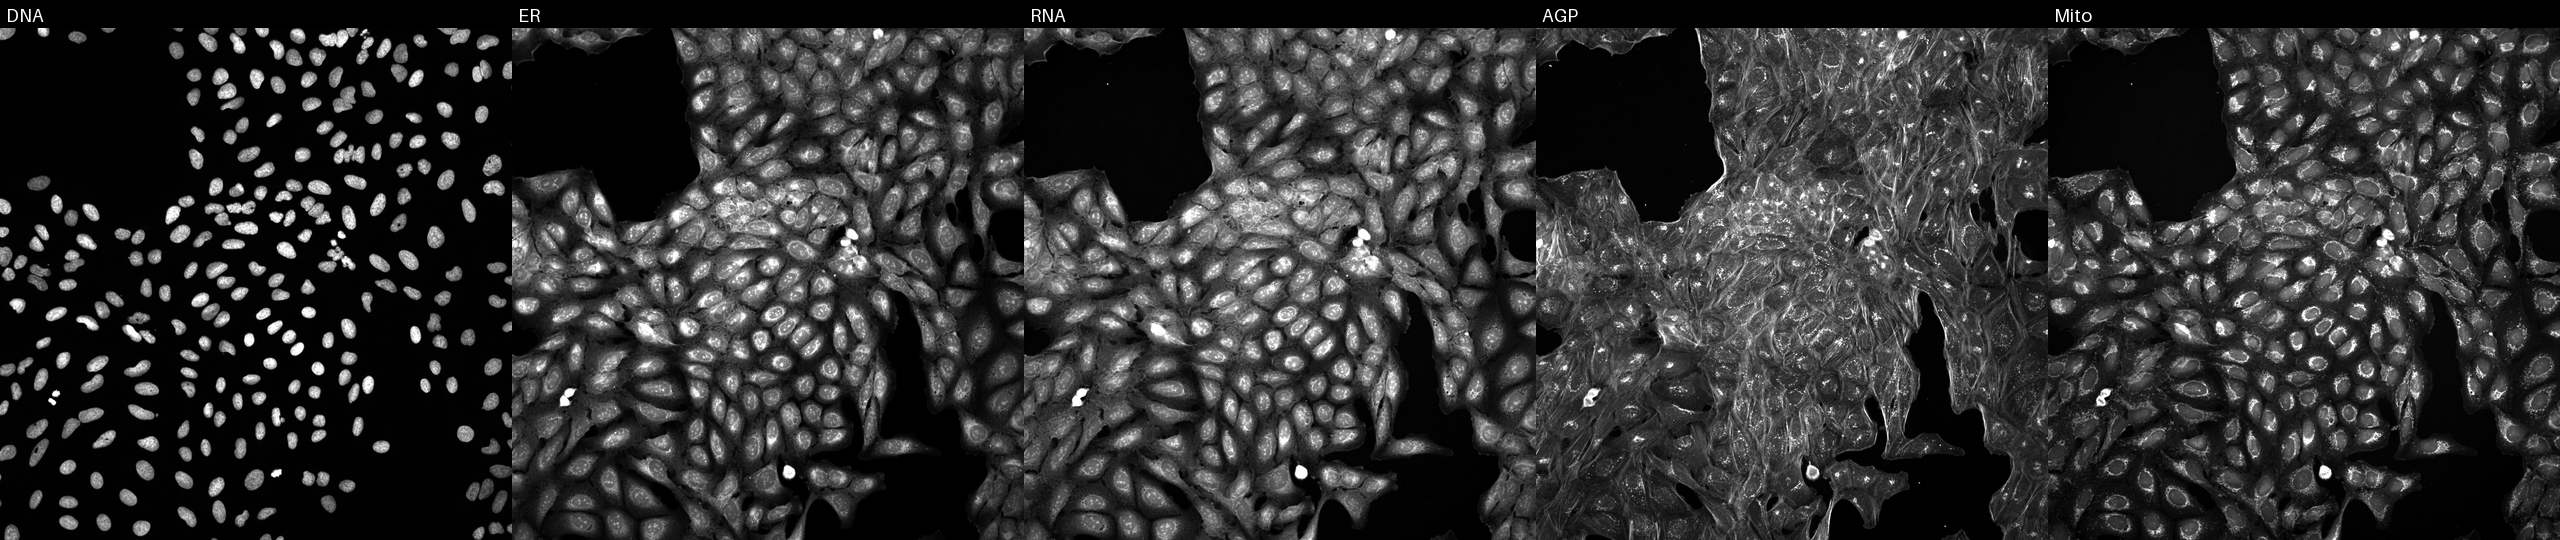
High-content fluorescence microscopy (Cell Painting). Cell line: U2OS. Perturbation: perturbed with a small-molecule compound (InChIKey ZJMDTBBCNMGFMS-UHFFFAOYSA-N) [SMILES: CN1CCN(c2ccc(C=C(C#N)c3ccccc3Br)cc2)CC1]. Panels show, left to right, Hoechst 33342, concanavalin A, SYTO 14, phalloidin and WGA, MitoTracker. Source 5, plate ACPJUM012, well C18.